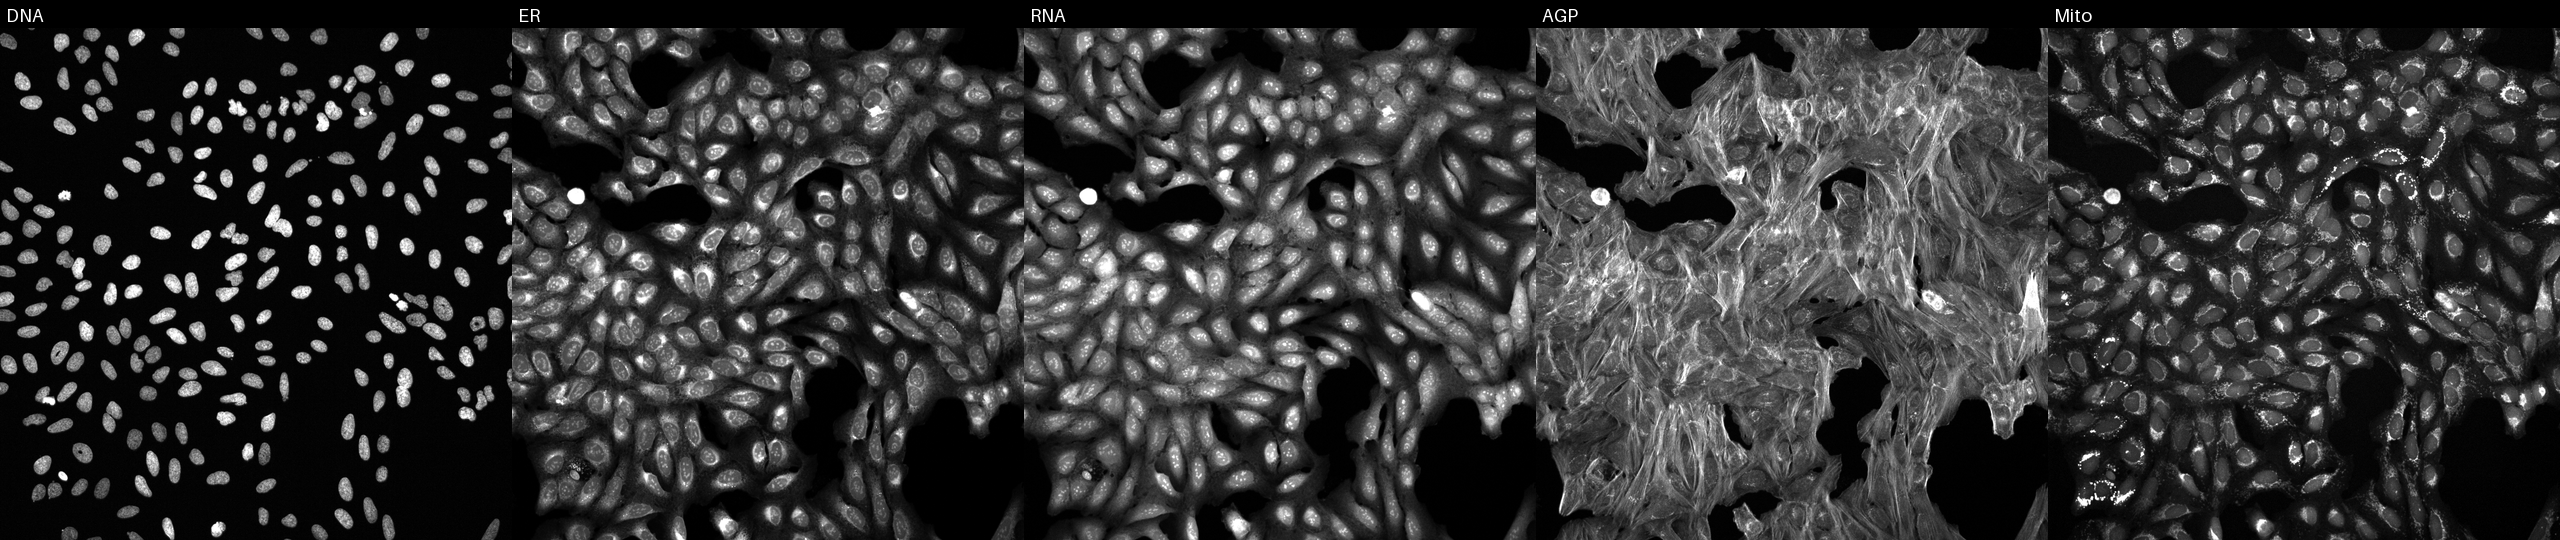
JUMP Cell Painting — TARGET2 plate. U2OS cells perturbed with a small-molecule compound (InChIKey FHPOTBQOUBMMCI-UHFFFAOYSA-N) [SMILES: FCc1ccc(OCCOc2ccc(Cl)cc2Cl)c(Cl)n1] (JUMP id JCP2022_020718). The five panels, left to right, show Hoechst 33342, concanavalin A, SYTO 14, phalloidin and WGA, MitoTracker. Source 6, plate 110000293093, well E14.